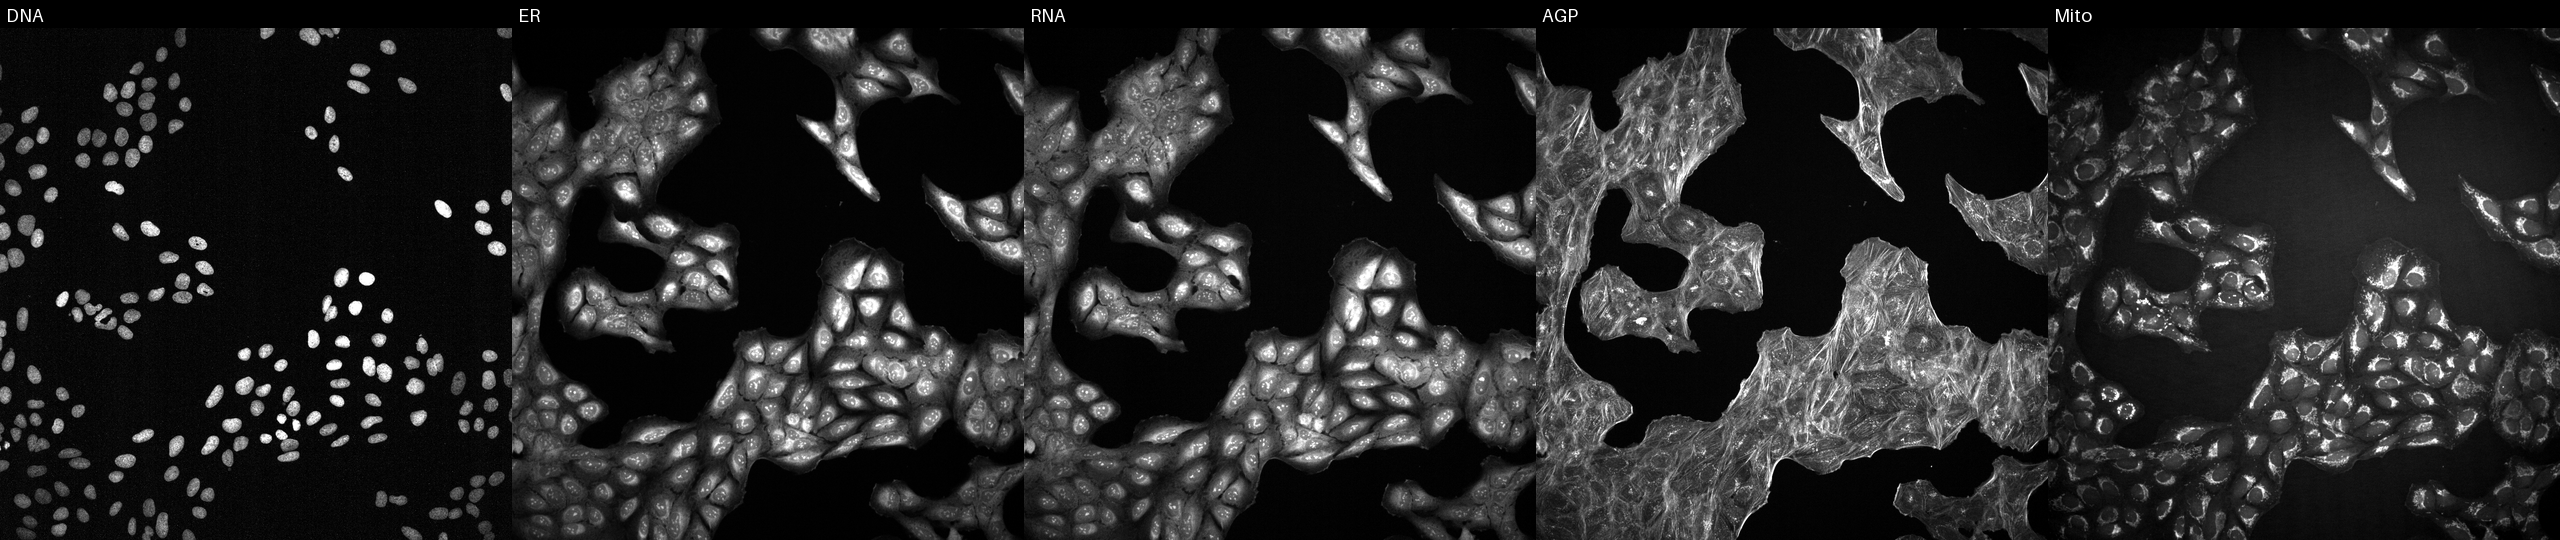
This image strip shows the five Cell Painting channels for a single field of U2OS cells perturbed with a small-molecule compound. The five panels, left to right, show Hoechst 33342, concanavalin A, SYTO 14, phalloidin and WGA, MitoTracker. Source 2, plate 1053599503, well C23.